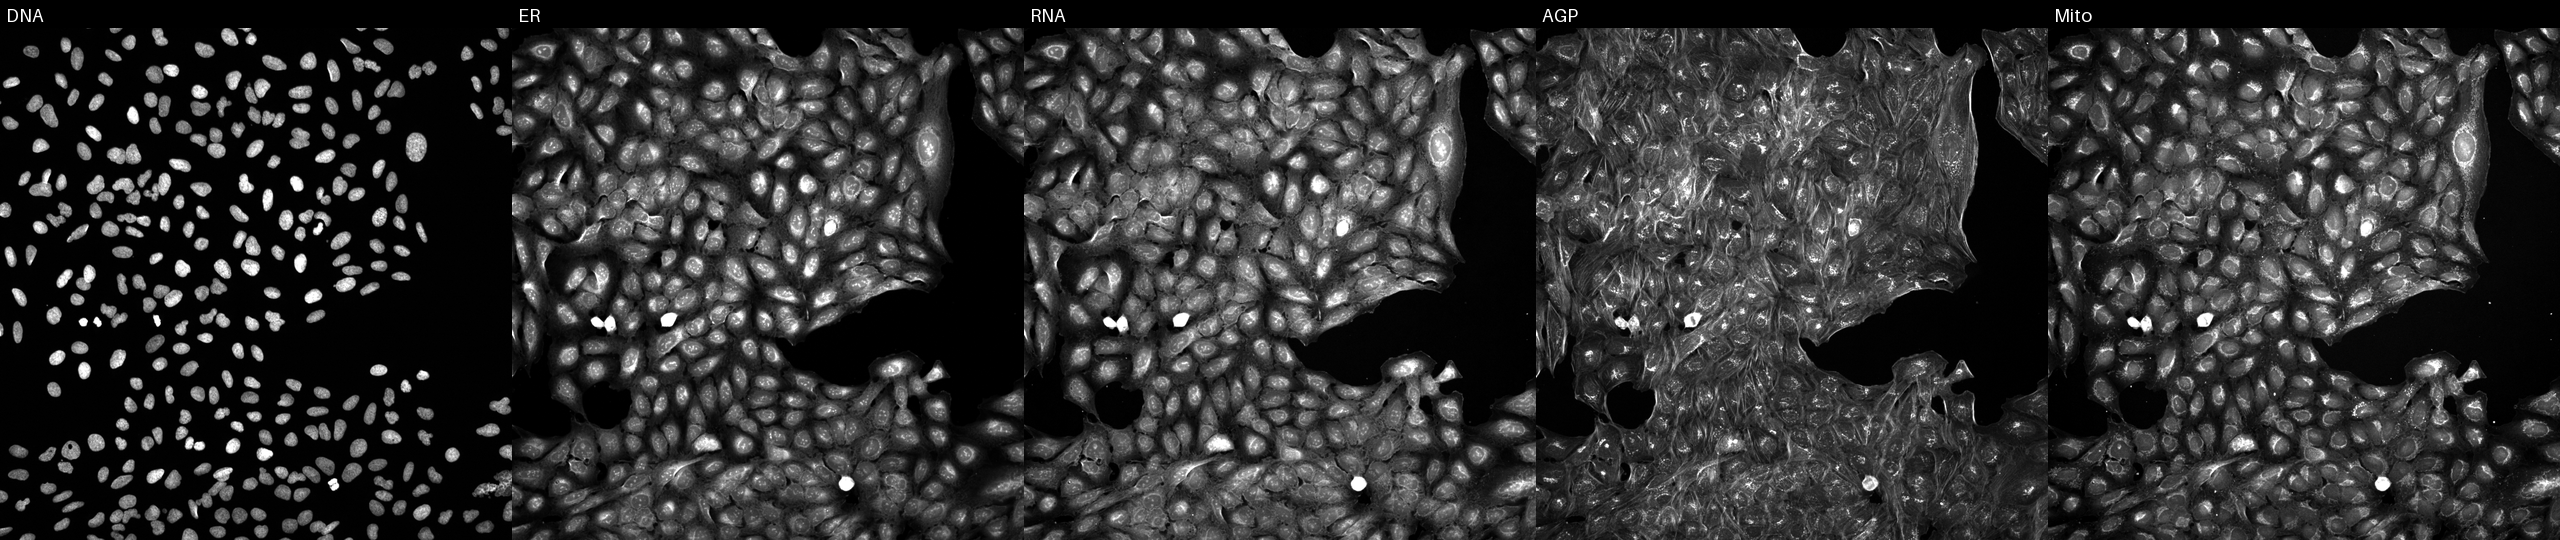
Five-channel Cell Painting image of U2OS cells exposed to a small-molecule compound (InChIKey ZSOWRAORUDJESE-UHFFFAOYSA-N) [SMILES: COc1cc[nH]c(=NCC(c2ccccc2)c2c[nH]c3ccccc23)n1] (JUMP id JCP2022_115414). Panels show, left to right, DNA (nuclei); ER (endoplasmic reticulum); RNA (nucleoli and cytoplasmic RNA); AGP (actin cytoskeleton, Golgi, and plasma membrane); Mito (mitochondria).